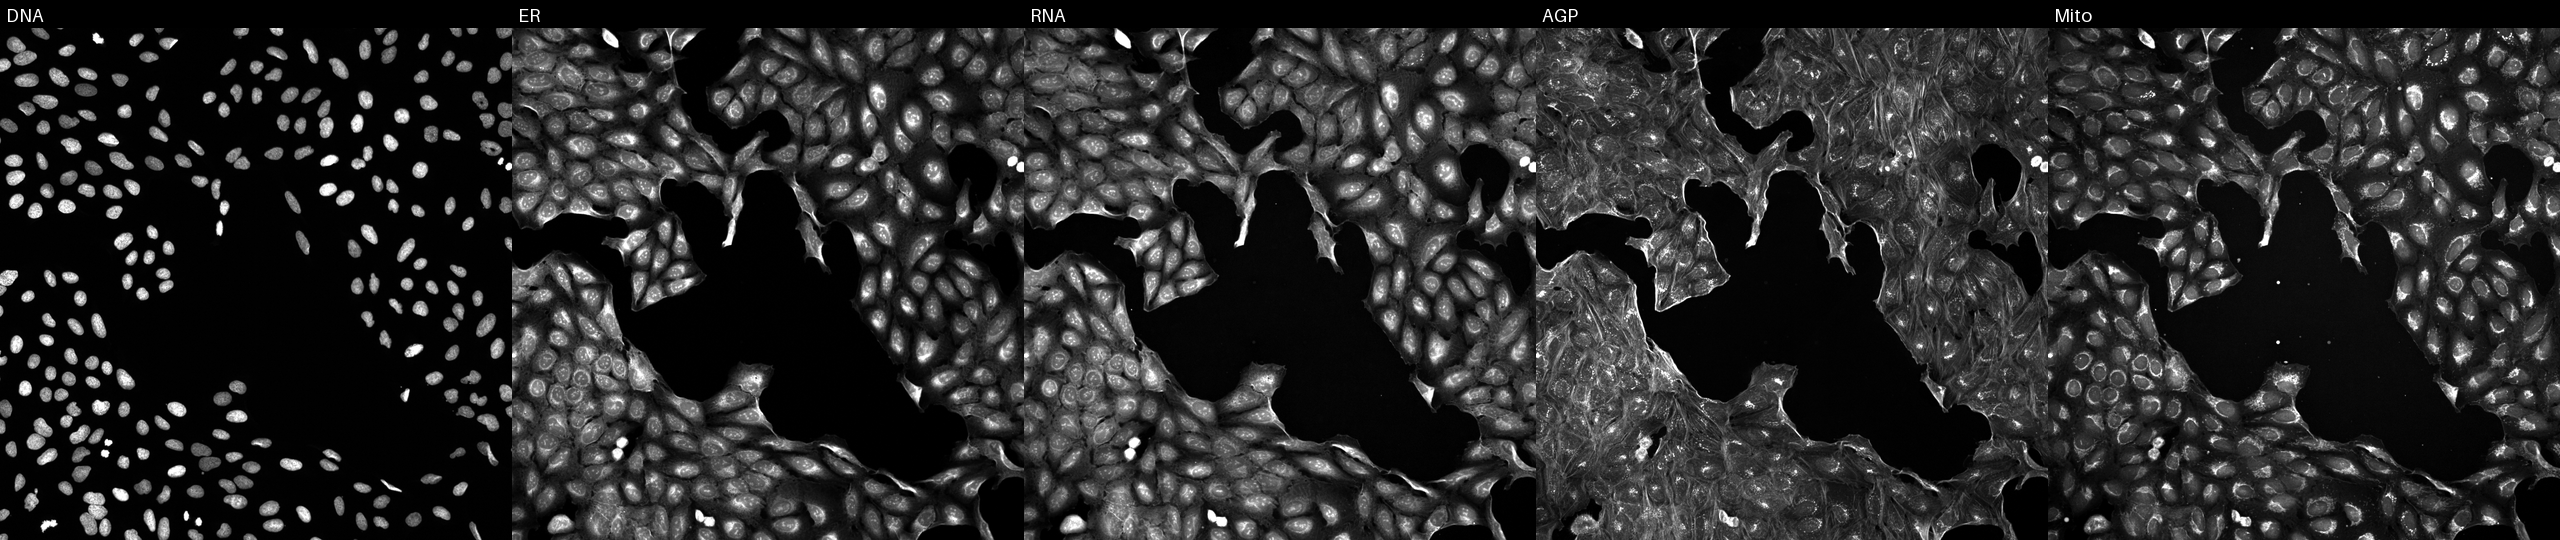
Channels (left→right): Hoechst 33342, concanavalin A, SYTO 14, phalloidin and WGA, MitoTracker. U2OS osteosarcoma cells exposed to the positive-control compound aloxistatin (JUMP id JCP2022_085227). Cell Painting assay, JUMP-CP dataset. Source 5, plate ACPJUM032, well F06.